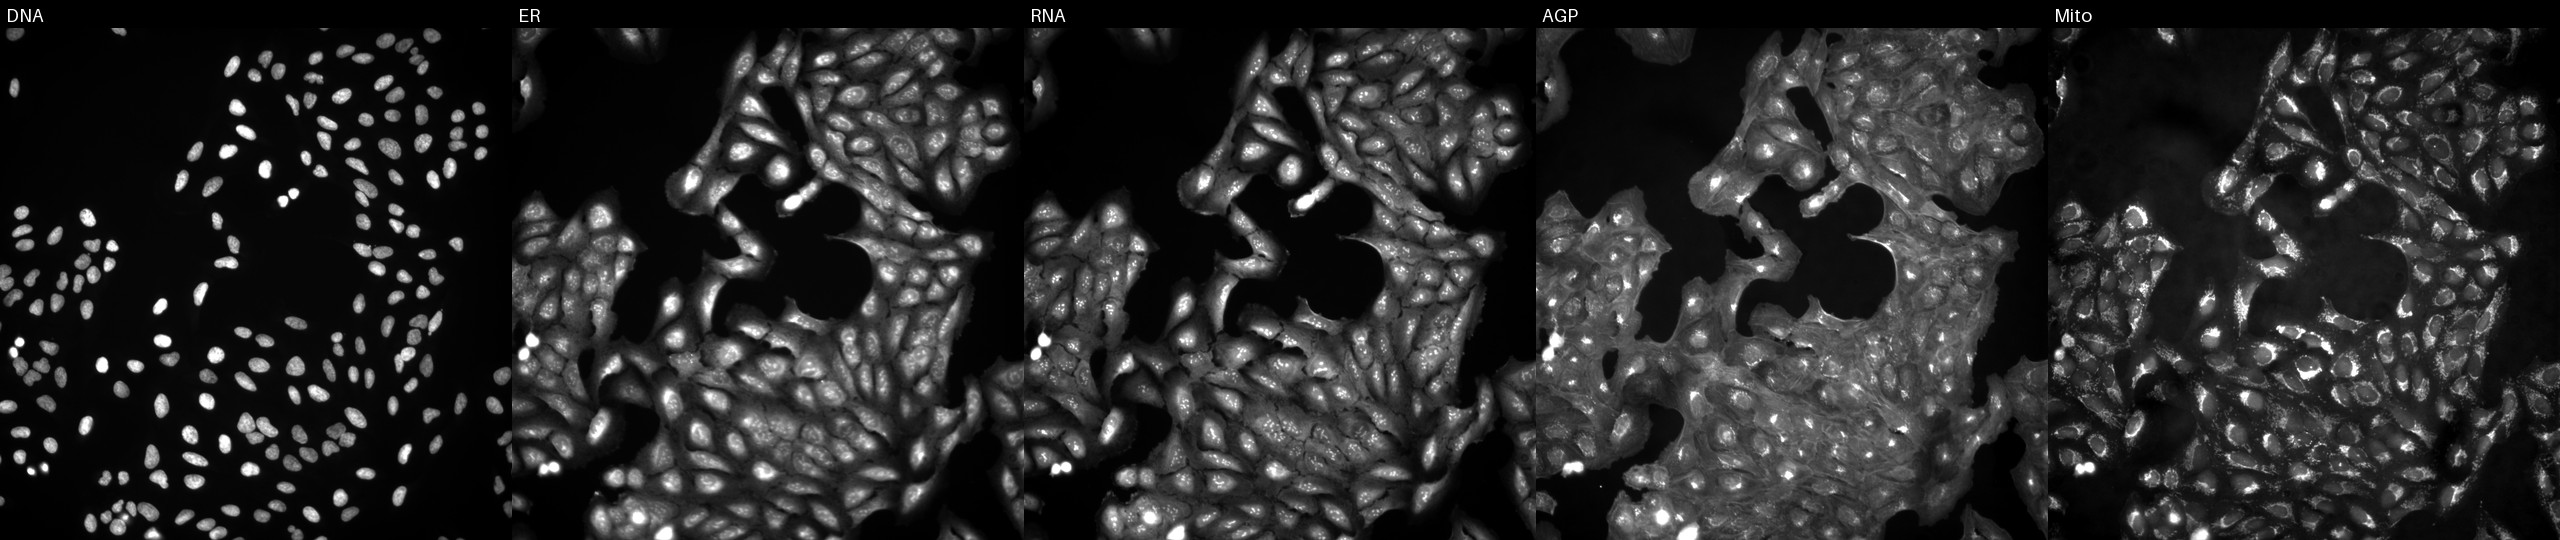
This image strip shows the five Cell Painting channels for a single field of U2OS cells untreated (empty-well control) (JUMP id JCP2022_999999). Panels show, left to right, DNA, ER, RNA, AGP, and Mito.